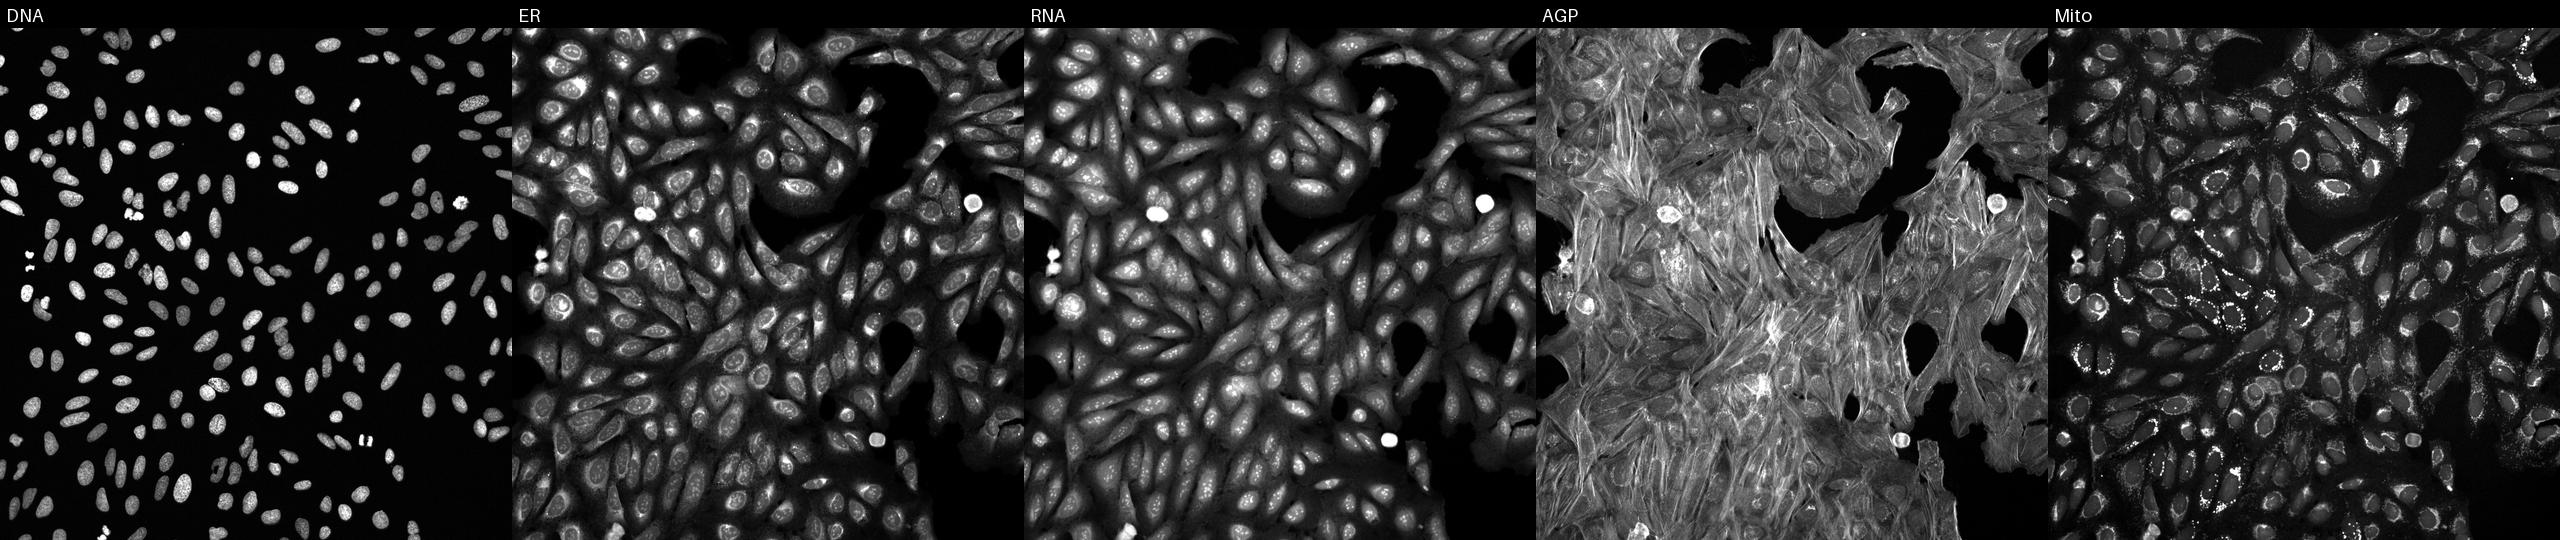
JUMP Cell Painting — COMPOUND plate. U2OS cells perturbed with a small-molecule compound (InChIKey RBQXROJMWAHGJF-UHFFFAOYSA-N). The five panels, left to right, show Hoechst 33342, concanavalin A, SYTO 14, phalloidin and WGA, MitoTracker.